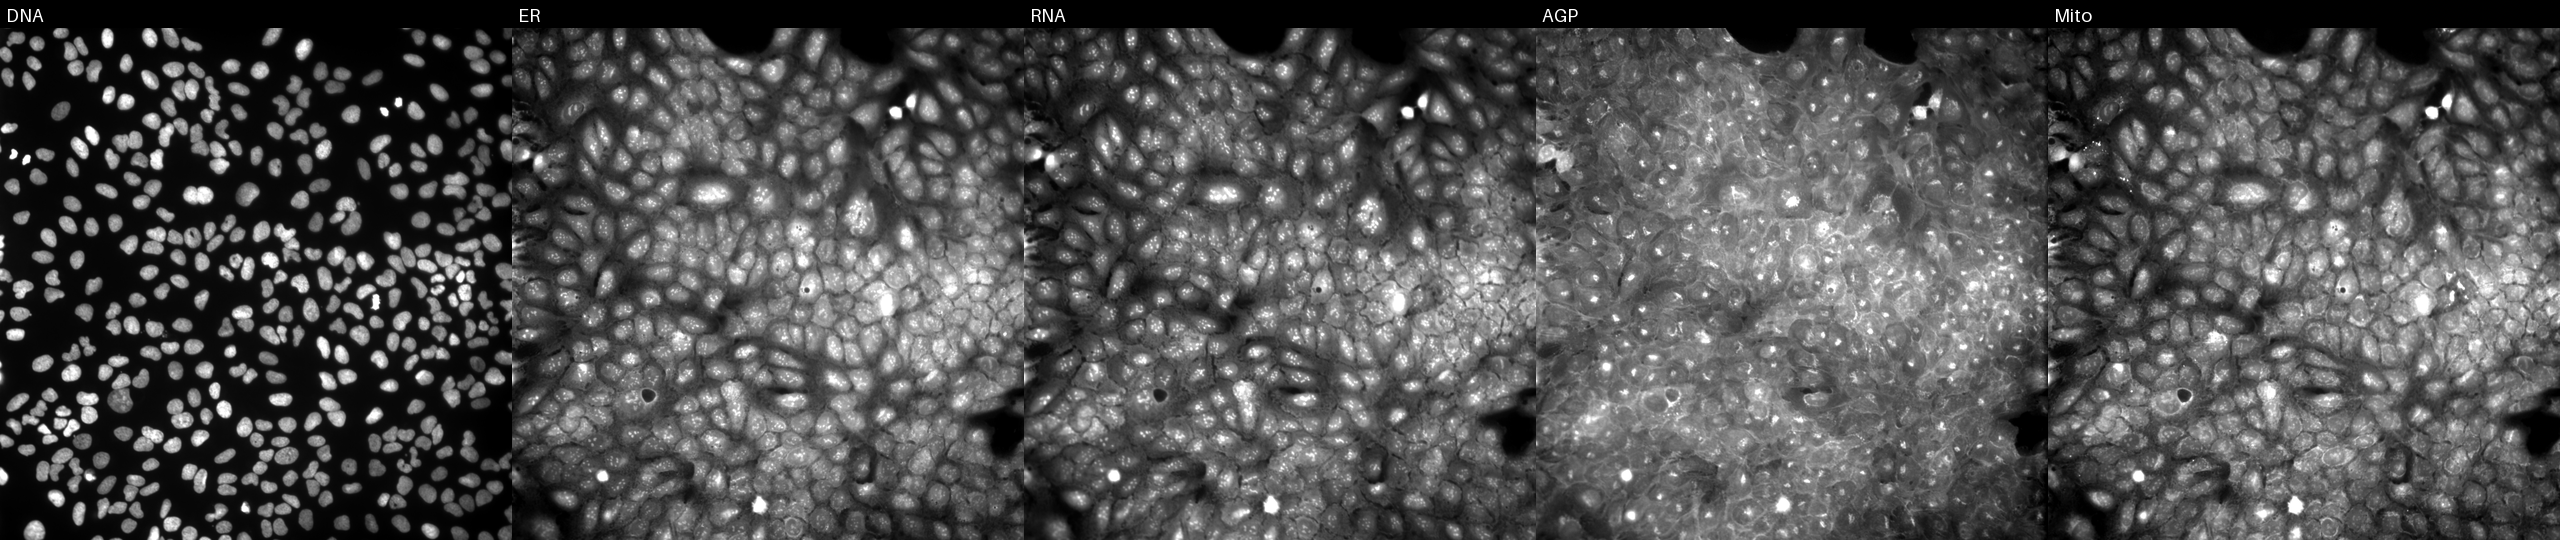
U2OS cells, Cell Painting assay, perturbed with a small-molecule compound (InChIKey NWWFZLKJMMYAGJ-UHFFFAOYSA-N) (JUMP id JCP2022_061880). Channels (left→right): DNA, ER, RNA, AGP, and Mito. Each panel is percentile-stretched 16-bit fluorescence. Source 9, plate GR00003382, well Y17.